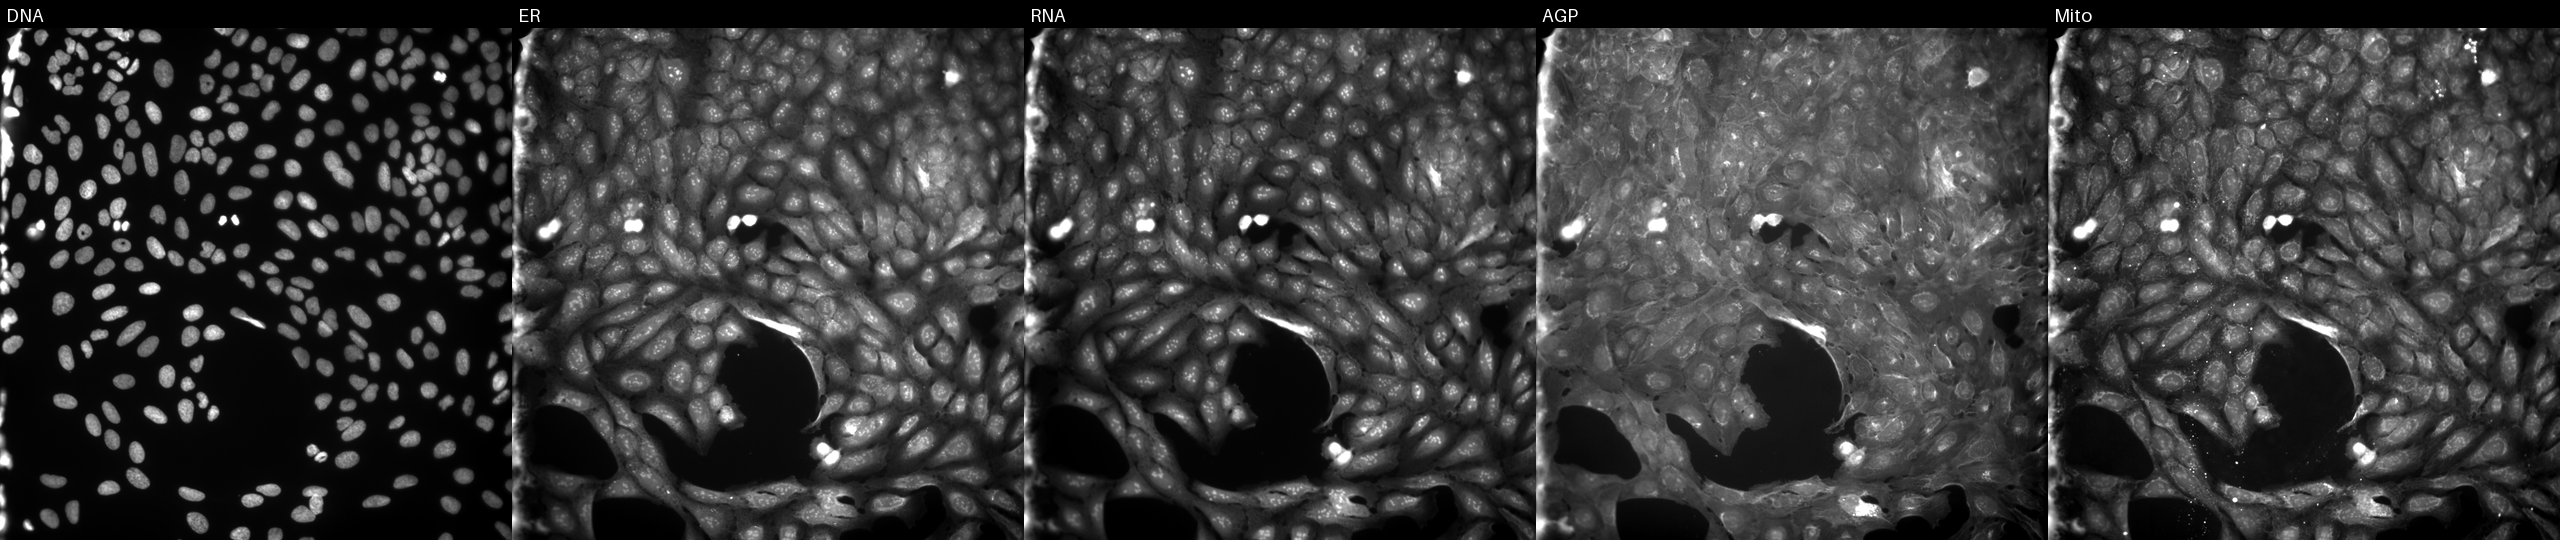
JUMP Cell Painting — COMPOUND plate. U2OS cells perturbed with a small-molecule compound (InChIKey CBCDCNRBQNLIQI-UHFFFAOYSA-N) (JUMP id JCP2022_009976). Channels (left→right): Hoechst 33342, concanavalin A, SYTO 14, phalloidin and WGA, MitoTracker.